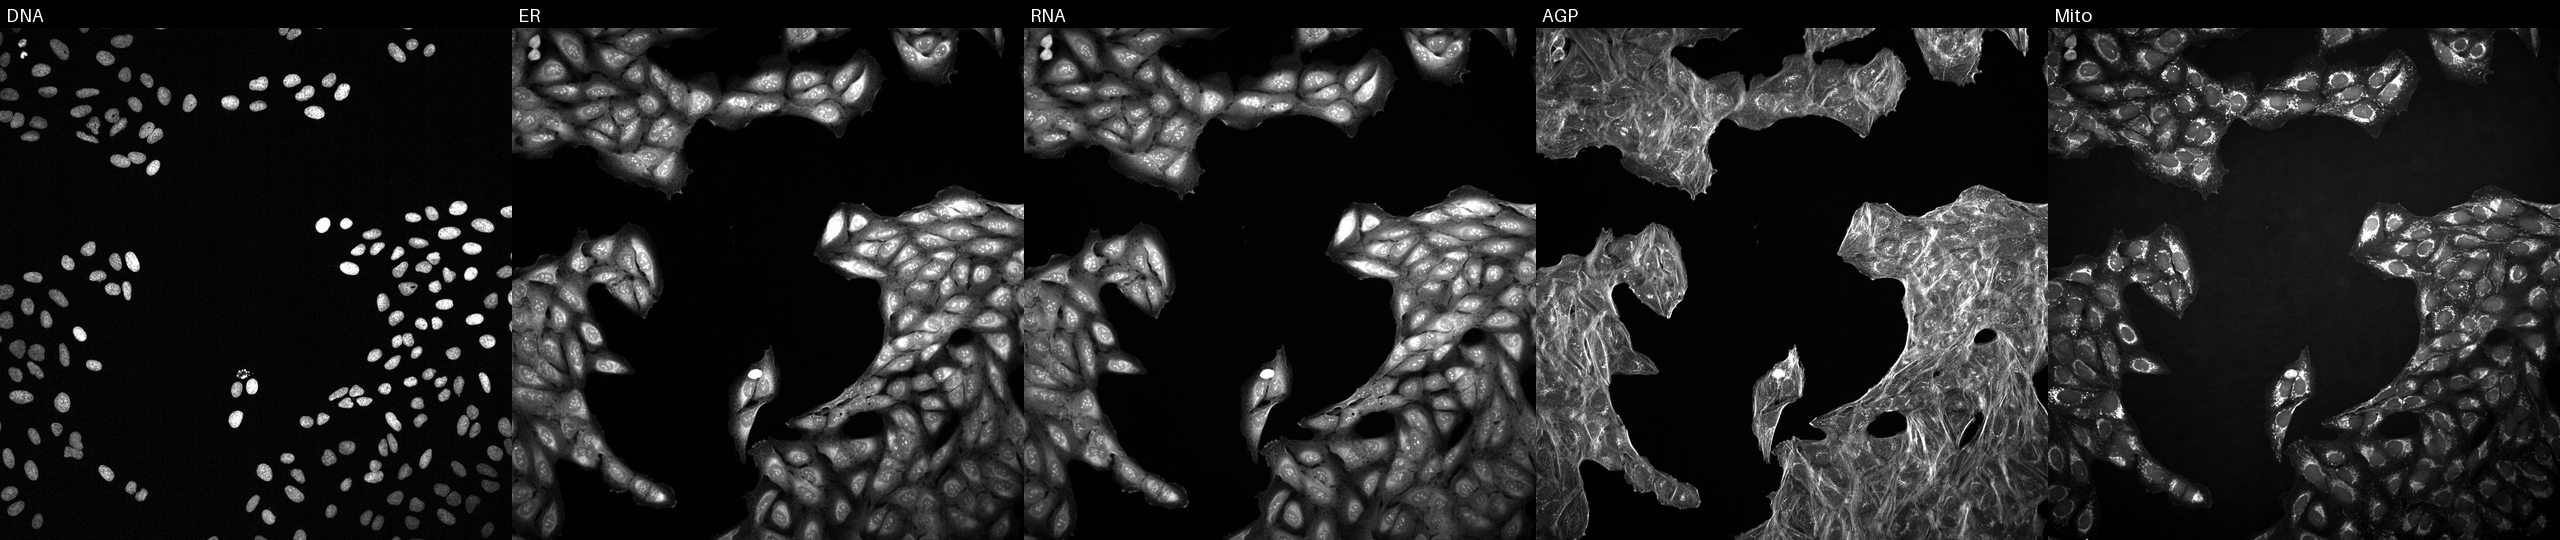
Five-channel Cell Painting image of U2OS cells treated with a small-molecule compound (InChIKey NKRGJNZQQYCJHD-UHFFFAOYSA-N) (JUMP id JCP2022_059649). From left to right: Hoechst 33342, concanavalin A, SYTO 14, phalloidin and WGA, MitoTracker. Source 2, plate 1053601756, well O21.